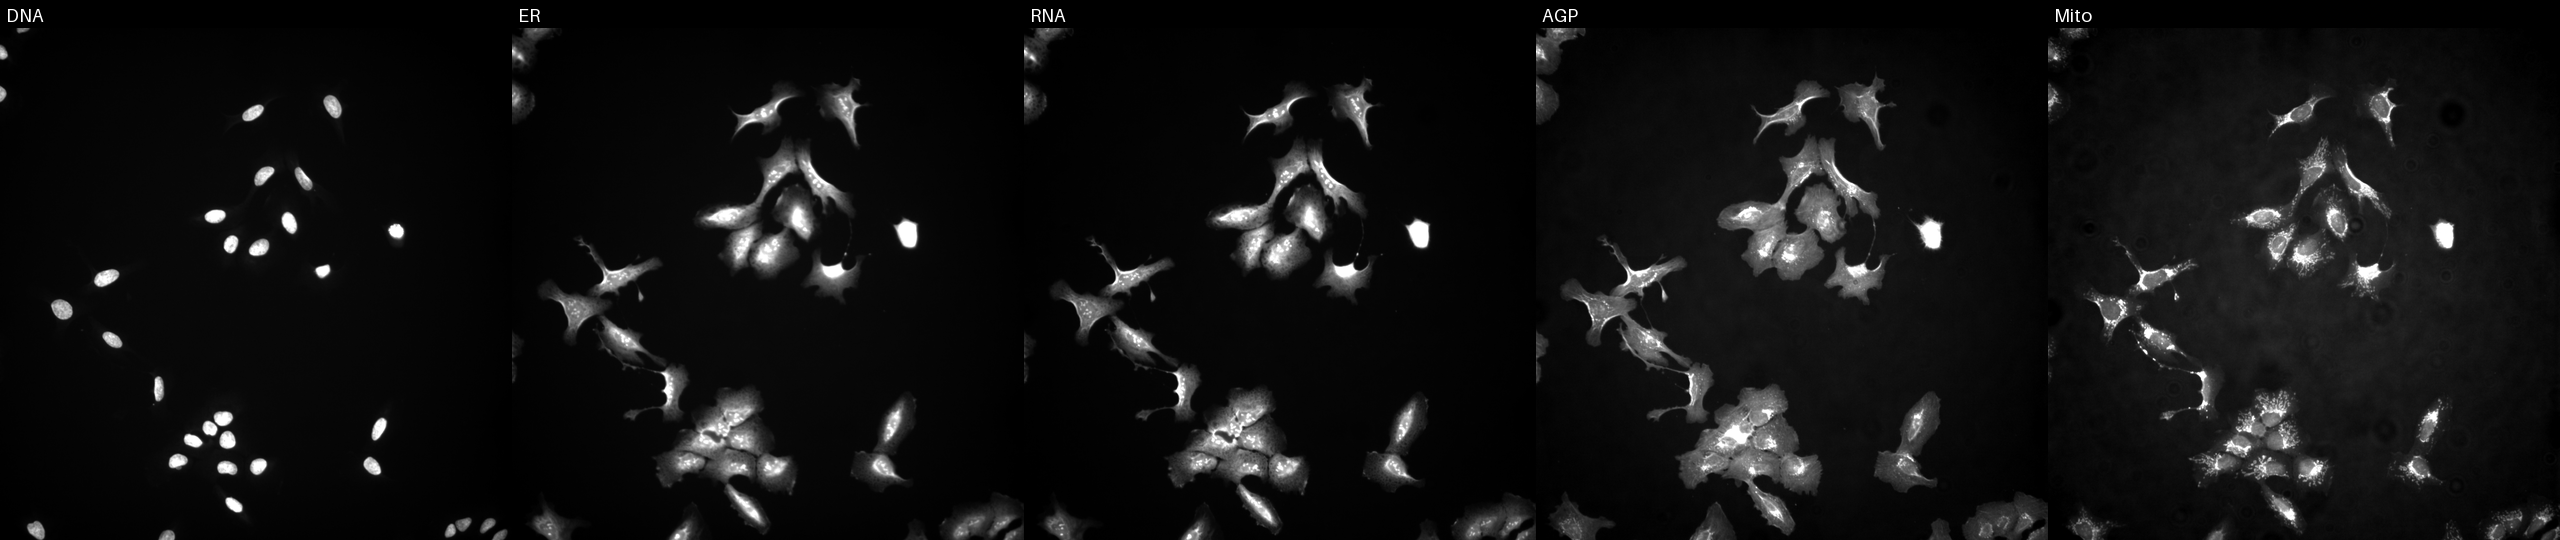
U2OS cells, Cell Painting assay, with ZNF423 overexpressed (ORF). Channels (left→right): Hoechst 33342, concanavalin A, SYTO 14, phalloidin and WGA, MitoTracker. Each panel is percentile-stretched 16-bit fluorescence.